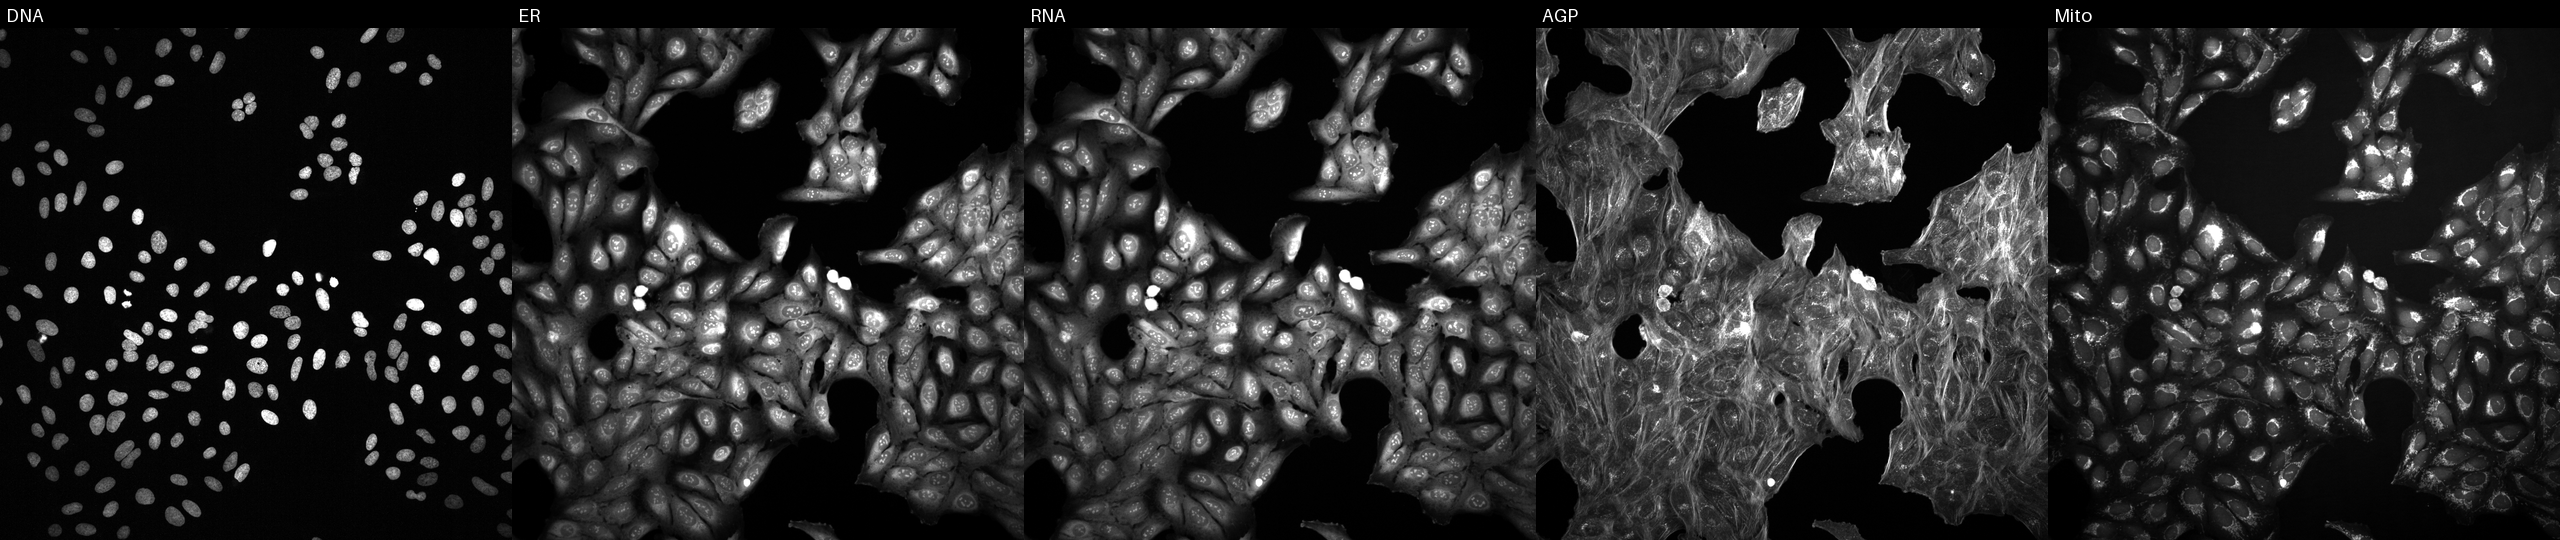
Five-channel Cell Painting image of U2OS cells perturbed with a small-molecule compound (InChIKey HWHLPVGTWGOCJO-UHFFFAOYSA-N). The five panels, left to right, show DNA, ER, RNA, AGP, and Mito.